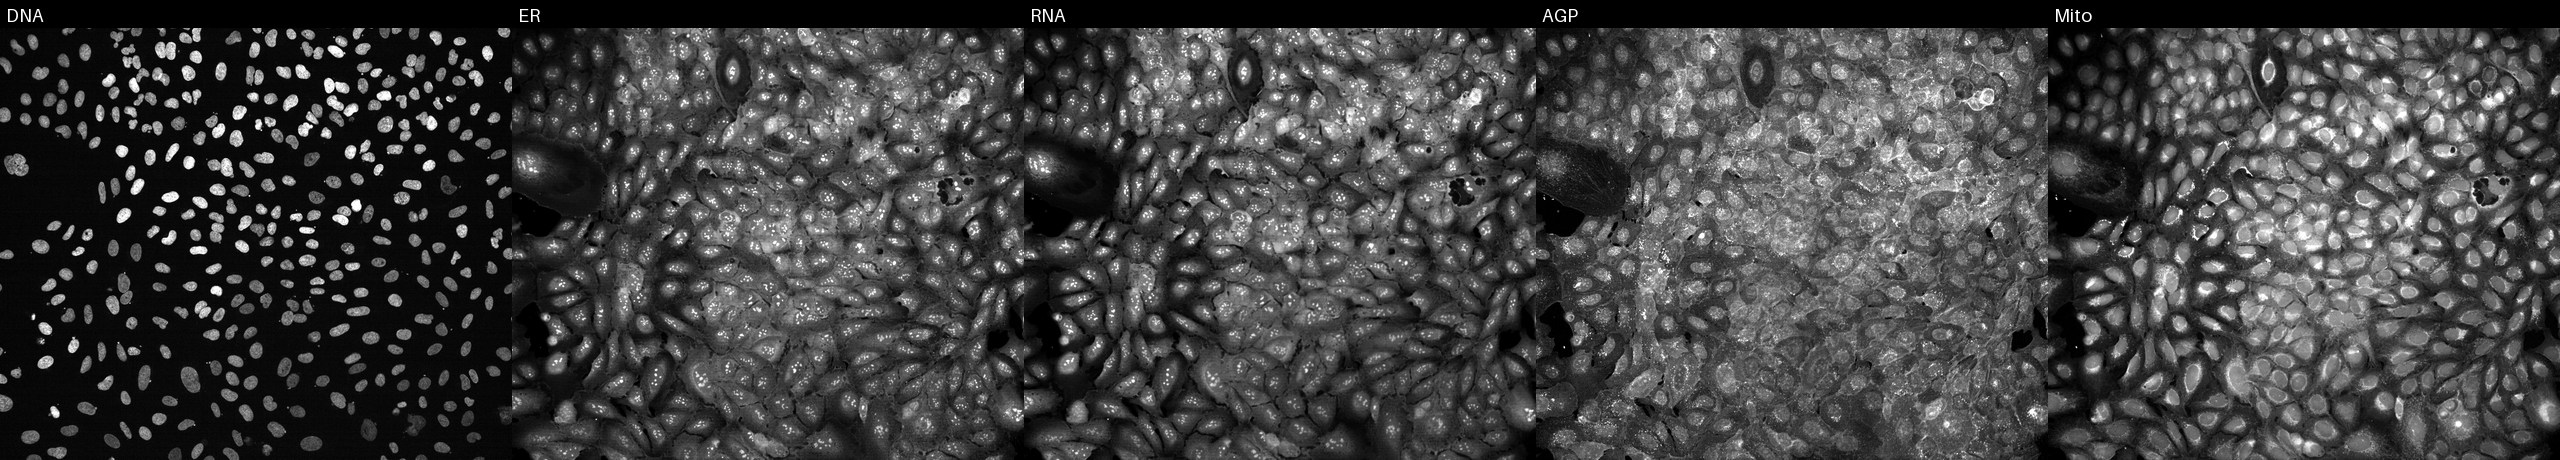
Channels (left→right): DNA, ER, RNA, AGP, and Mito. U2OS osteosarcoma cells following CRISPR knockout of ATP1A2. Cell Painting assay, JUMP-CP dataset.